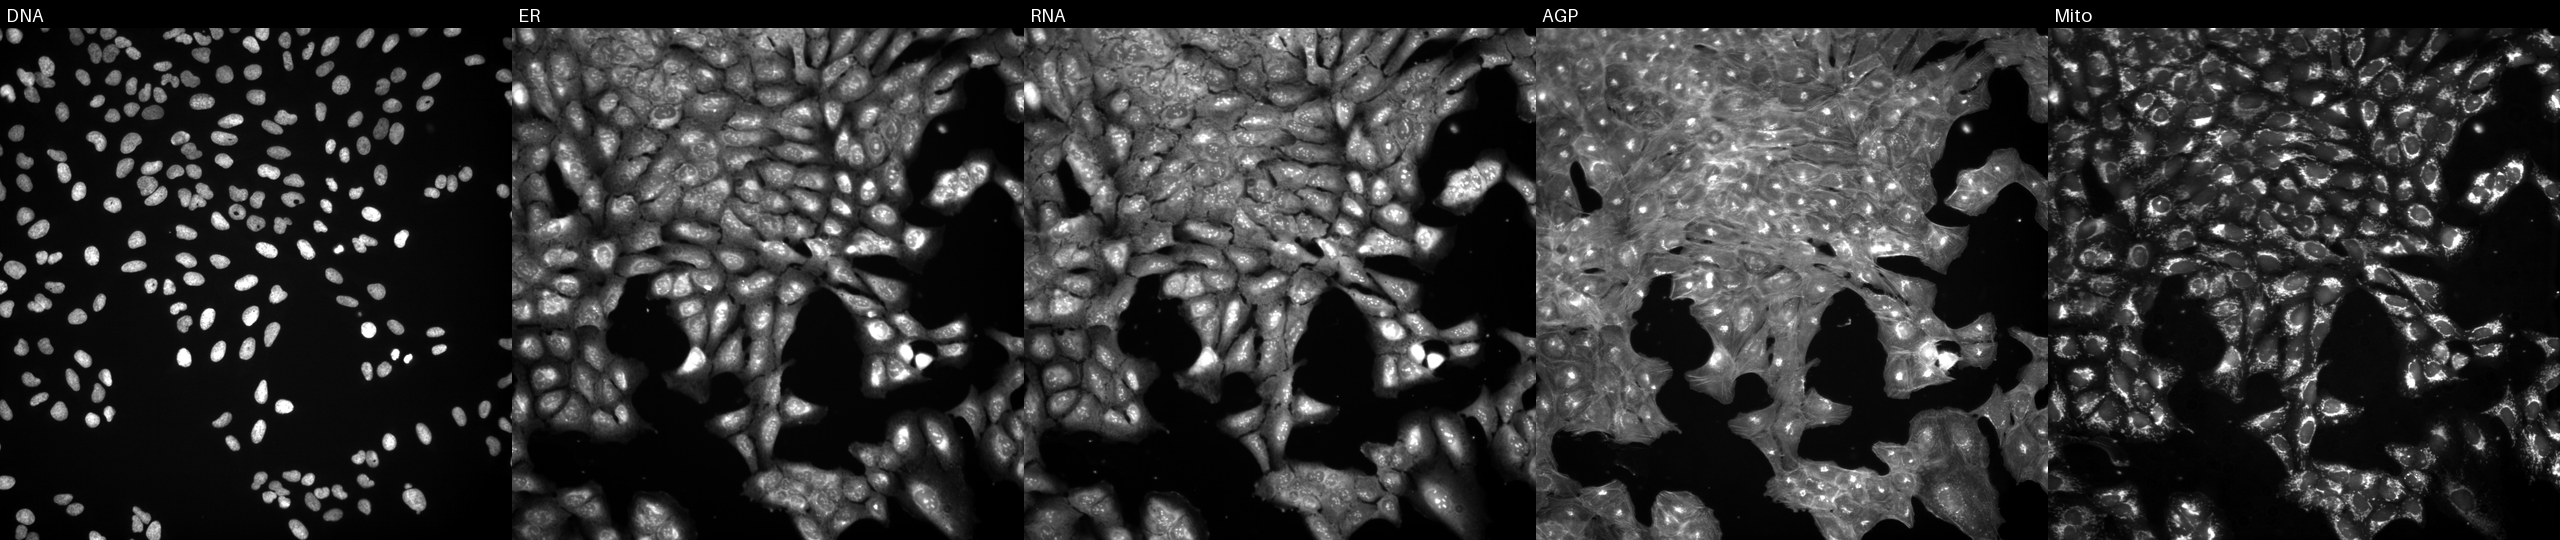
This image strip shows the five Cell Painting channels for a single field of U2OS cells untreated (empty-well control) (JUMP id JCP2022_999999). Channels (left→right): DNA (nuclei); ER (endoplasmic reticulum); RNA (nucleoli and cytoplasmic RNA); AGP (actin cytoskeleton, Golgi, and plasma membrane); Mito (mitochondria). Source 3, plate BR5867b3, well F07.